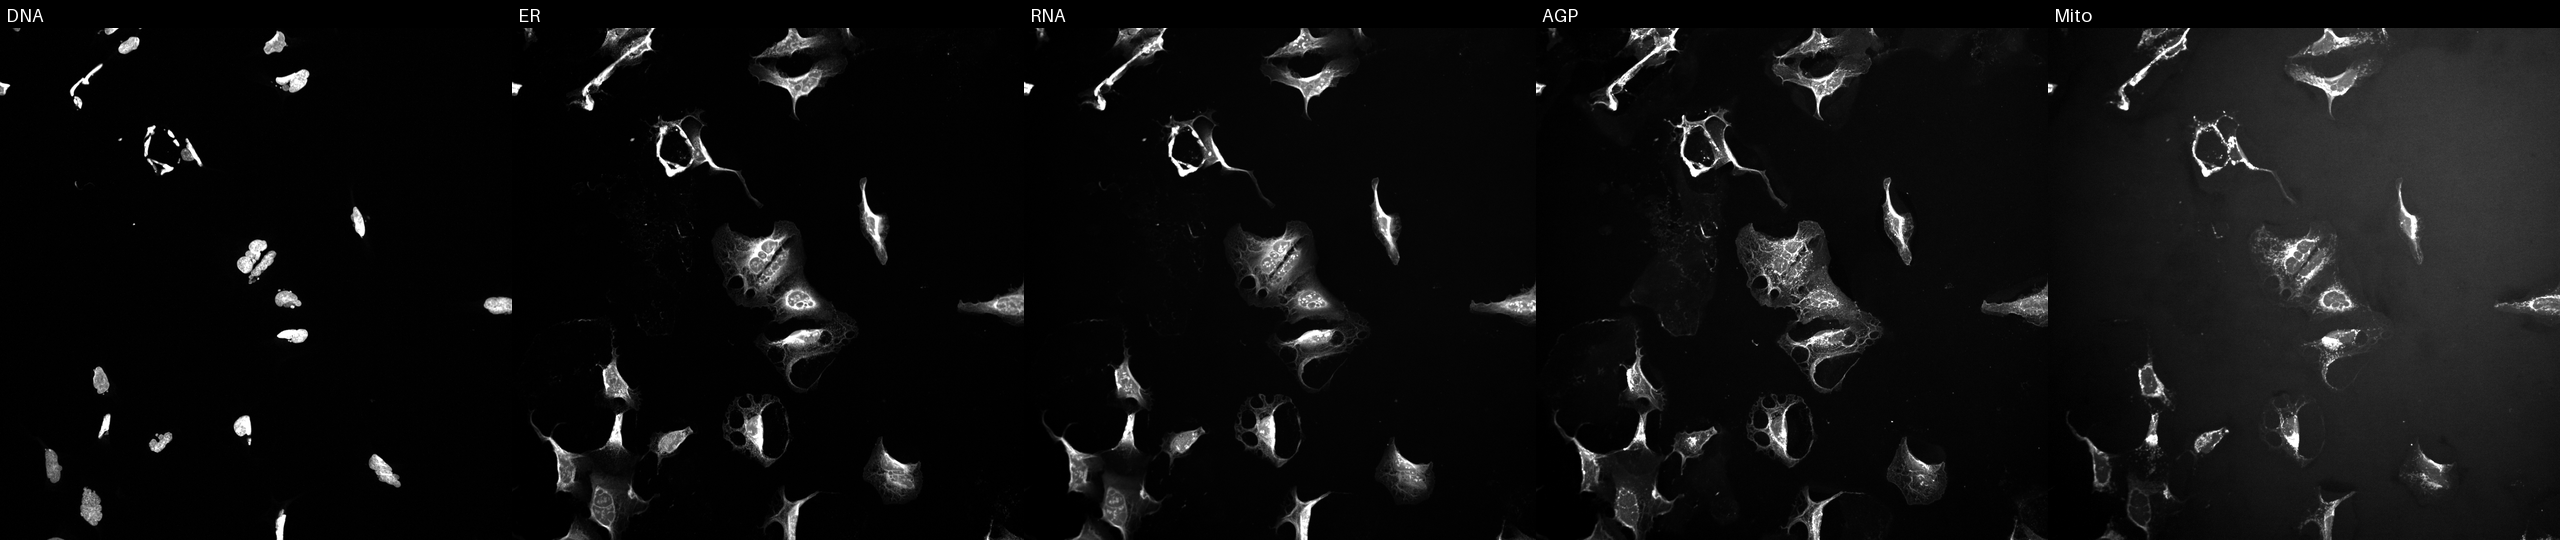
High-content fluorescence microscopy (Cell Painting). Cell line: U2OS. Perturbation: perturbed with a small-molecule compound (InChIKey KRBSMMVJJVHVCB-UHFFFAOYSA-N). Panels show, left to right, Hoechst 33342, concanavalin A, SYTO 14, phalloidin and WGA, MitoTracker. Source 10, plate Dest210803-153958, well J14.